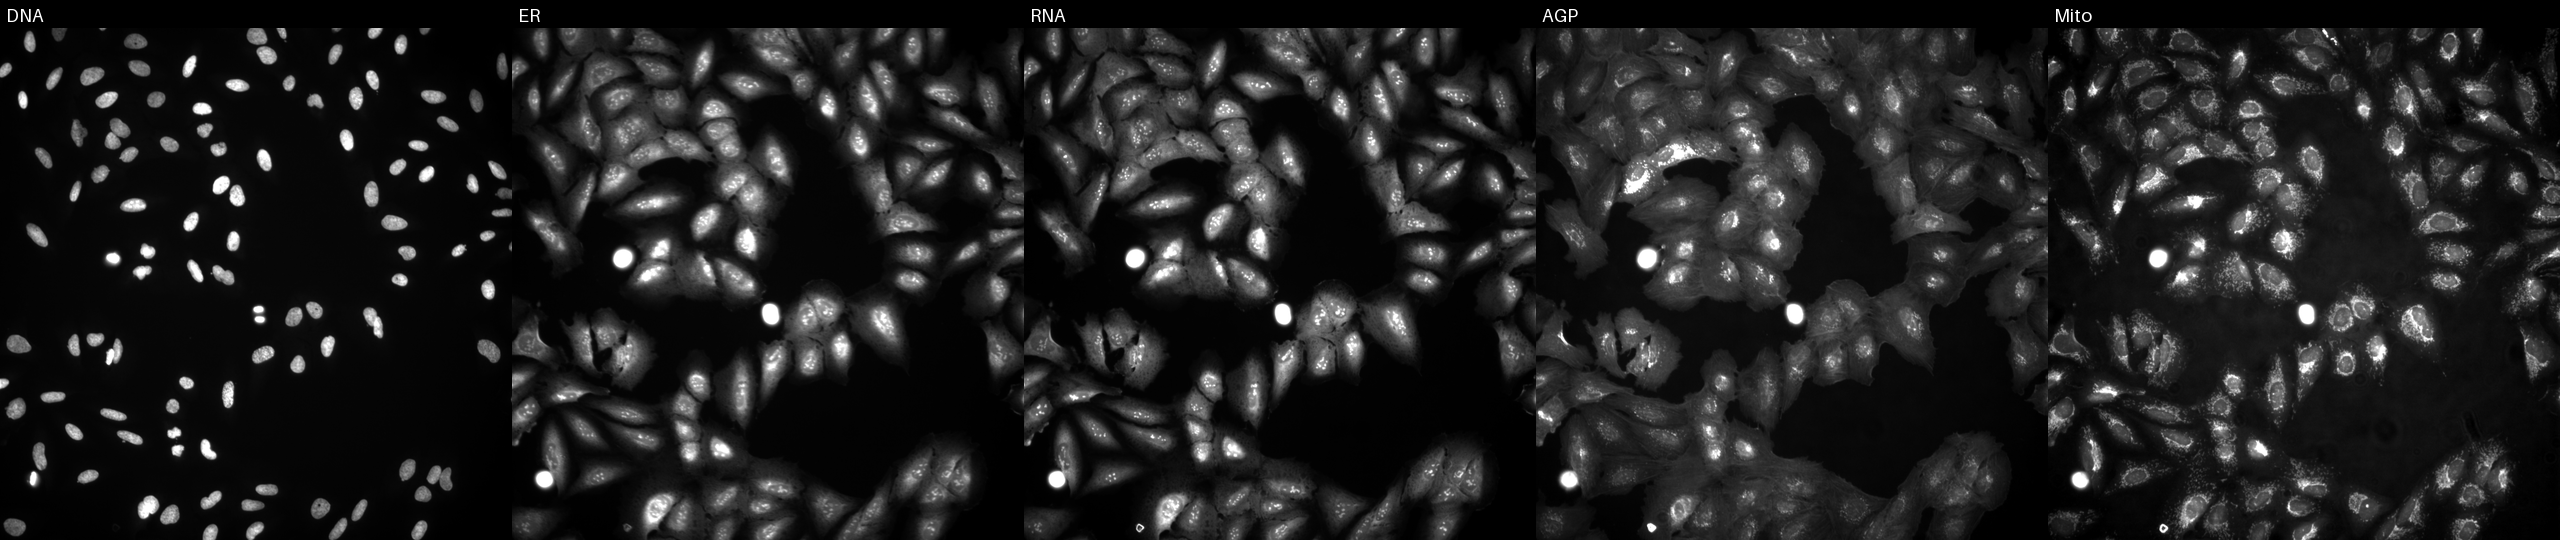
U2OS cells, Cell Painting assay, overexpressing PRR15 via ORF transduction. From left to right: DNA, ER, RNA, AGP, and Mito. Each panel is percentile-stretched 16-bit fluorescence.